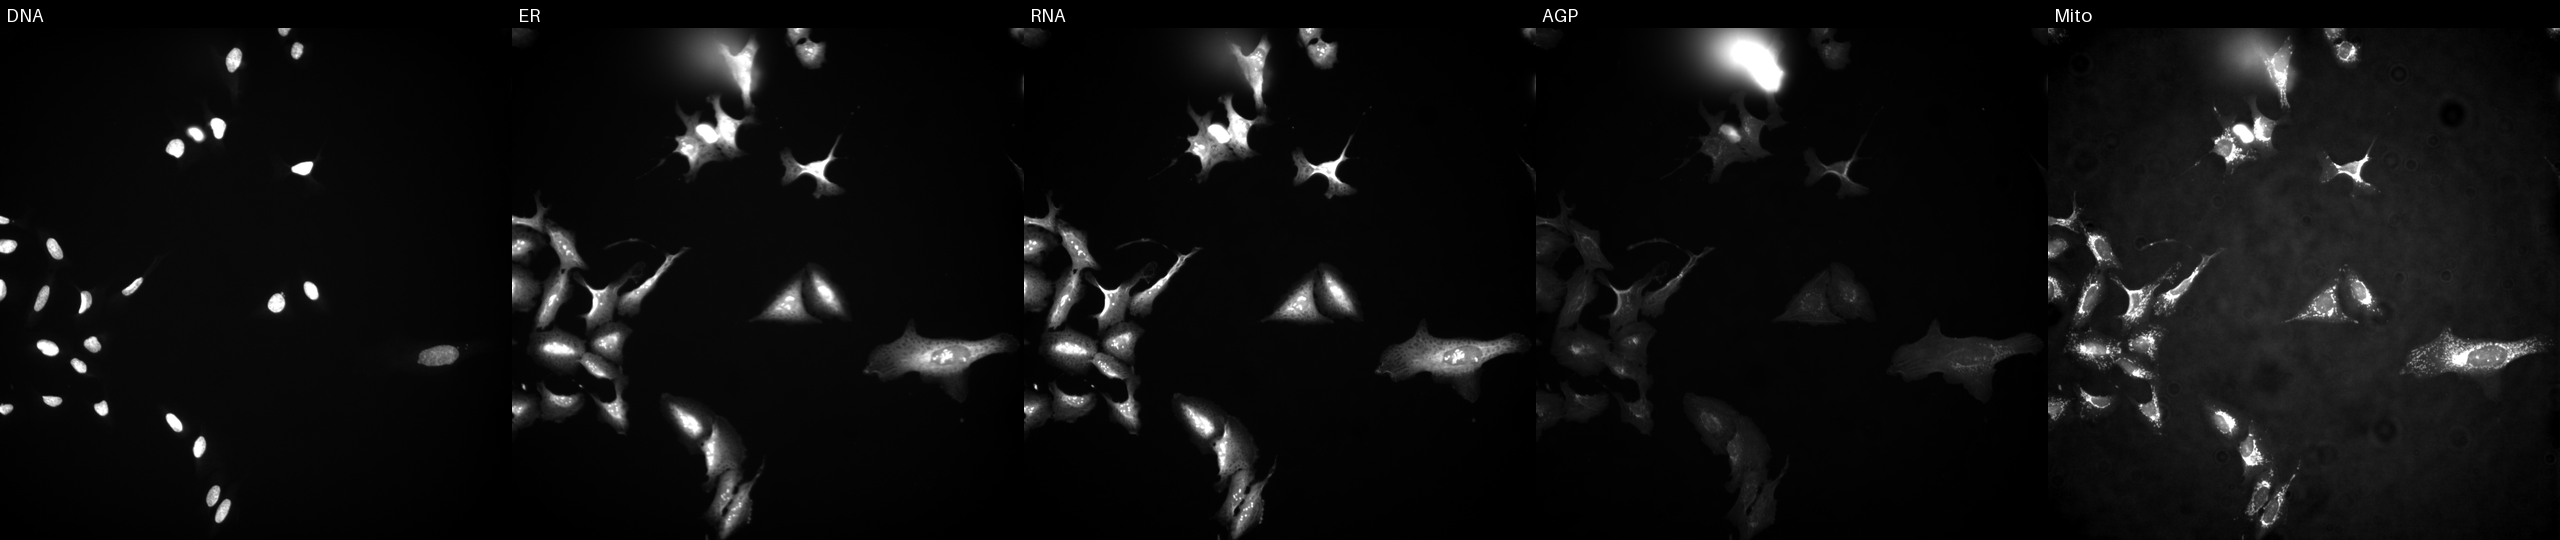
Five-channel Cell Painting image of U2OS cells overexpressing JADE2 via ORF transduction. Channels (left→right): Hoechst 33342, concanavalin A, SYTO 14, phalloidin and WGA, MitoTracker.